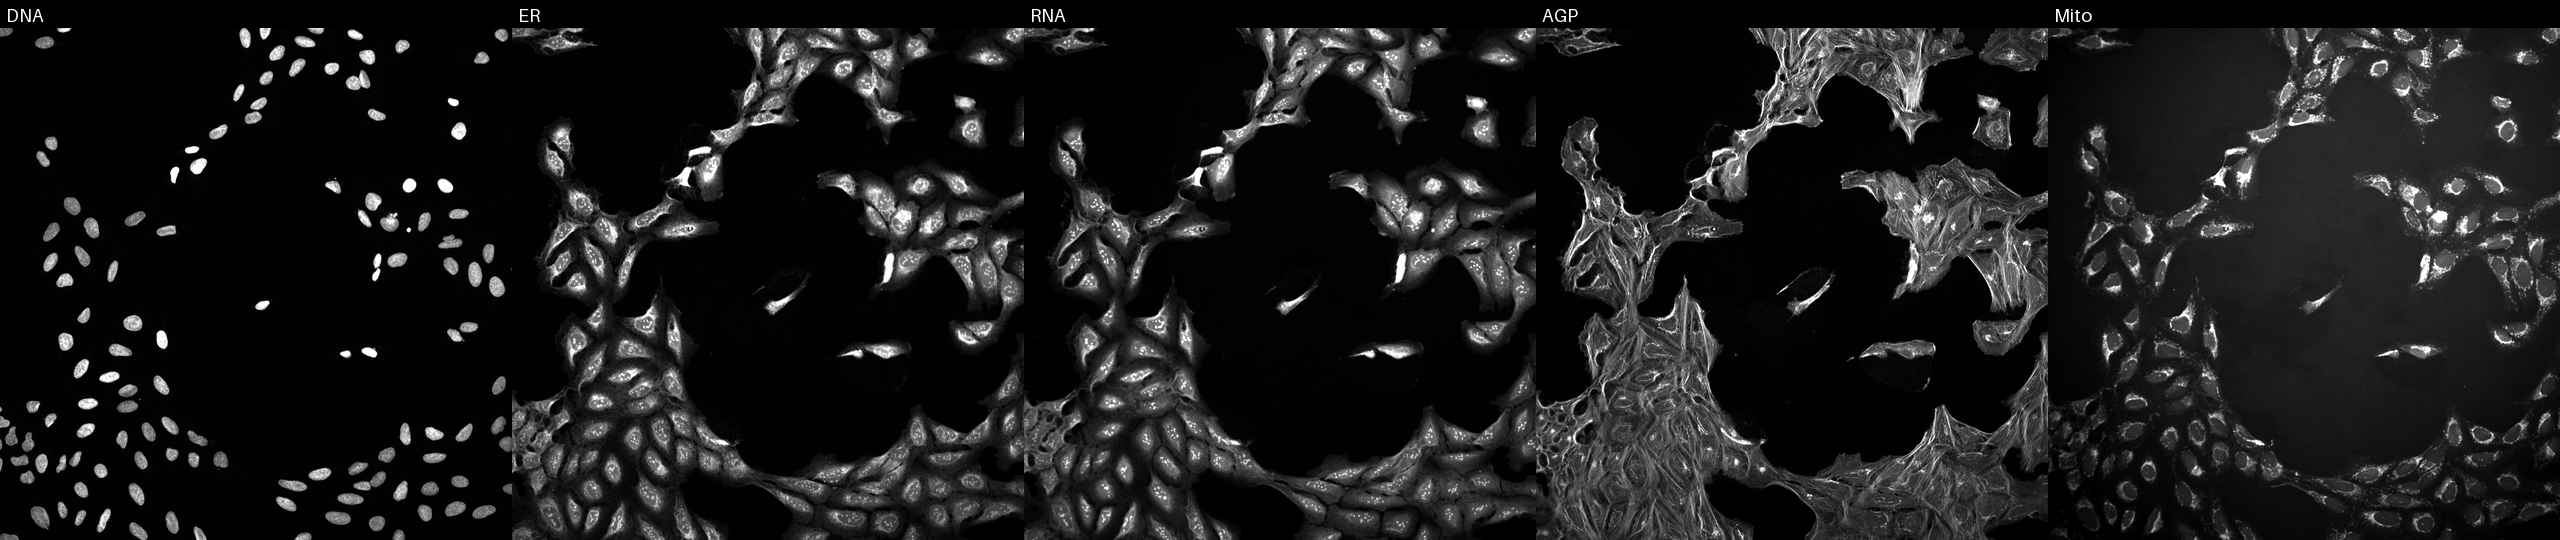
The five panels, left to right, show DNA (nuclei); ER (endoplasmic reticulum); RNA (nucleoli and cytoplasmic RNA); AGP (actin cytoskeleton, Golgi, and plasma membrane); Mito (mitochondria). U2OS osteosarcoma cells perturbed with a small-molecule compound (InChIKey QXKHYNVANLEOEG-UHFFFAOYSA-N) (JUMP id JCP2022_076523). Cell Painting assay, JUMP-CP dataset. Source 10, plate Dest210727-153003, well H07.